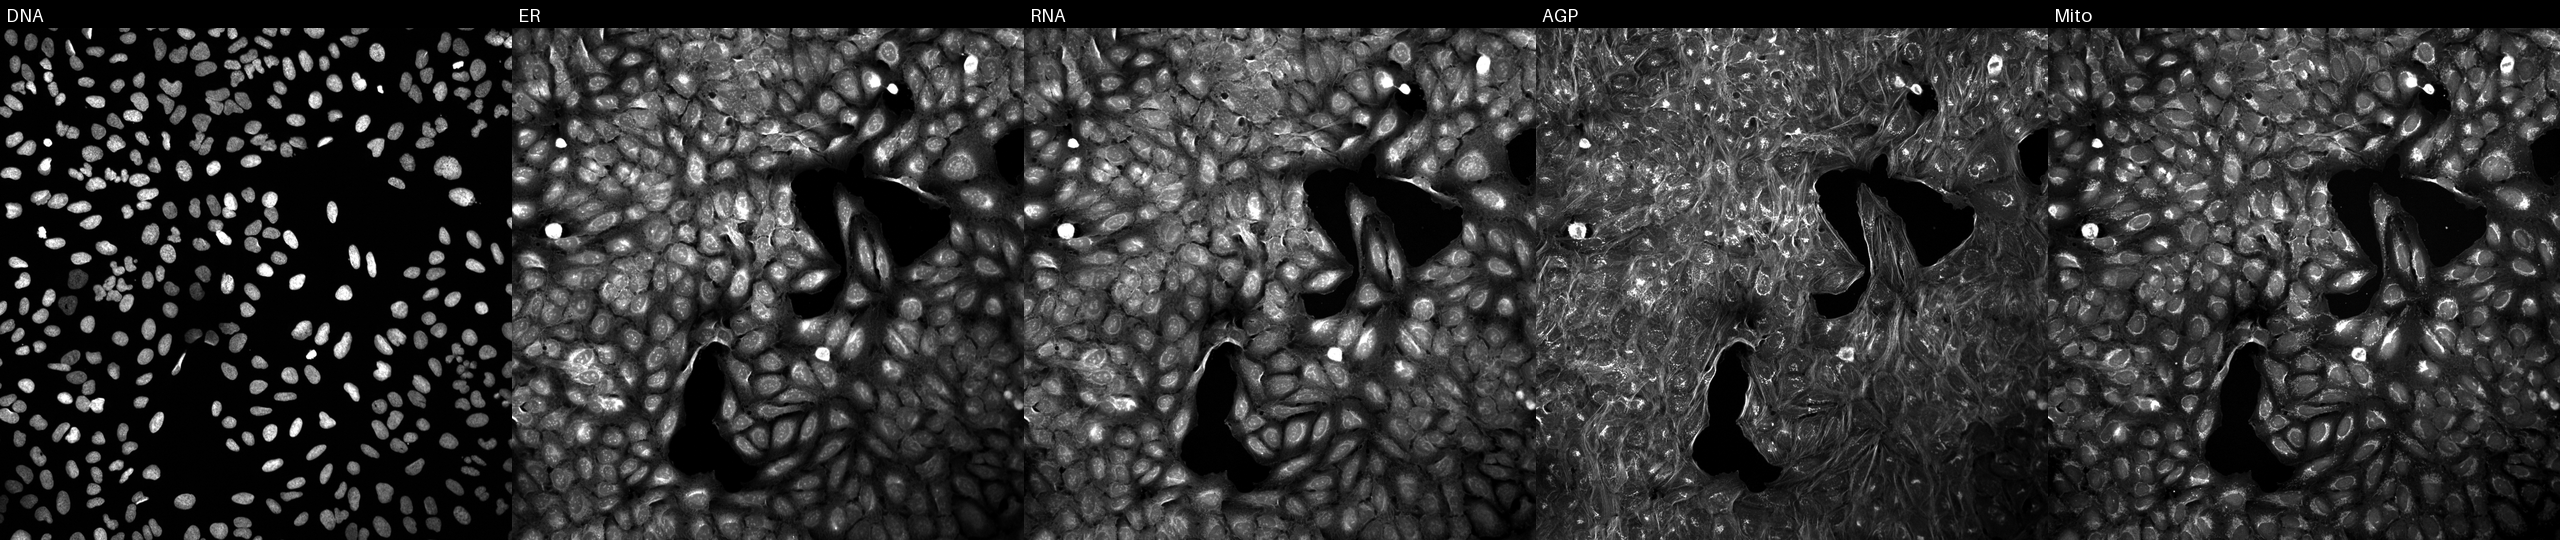
Five-channel Cell Painting image of U2OS cells exposed to a small-molecule compound (InChIKey CCGBQUIGHBGCAW-UHFFFAOYSA-N) [SMILES: CC1(C)Cc2cccc(OCC(=O)N3CCN(Cc4nc5ccccc5s4)CC3)c2O1]. The five panels, left to right, show Hoechst 33342, concanavalin A, SYTO 14, phalloidin and WGA, MitoTracker.